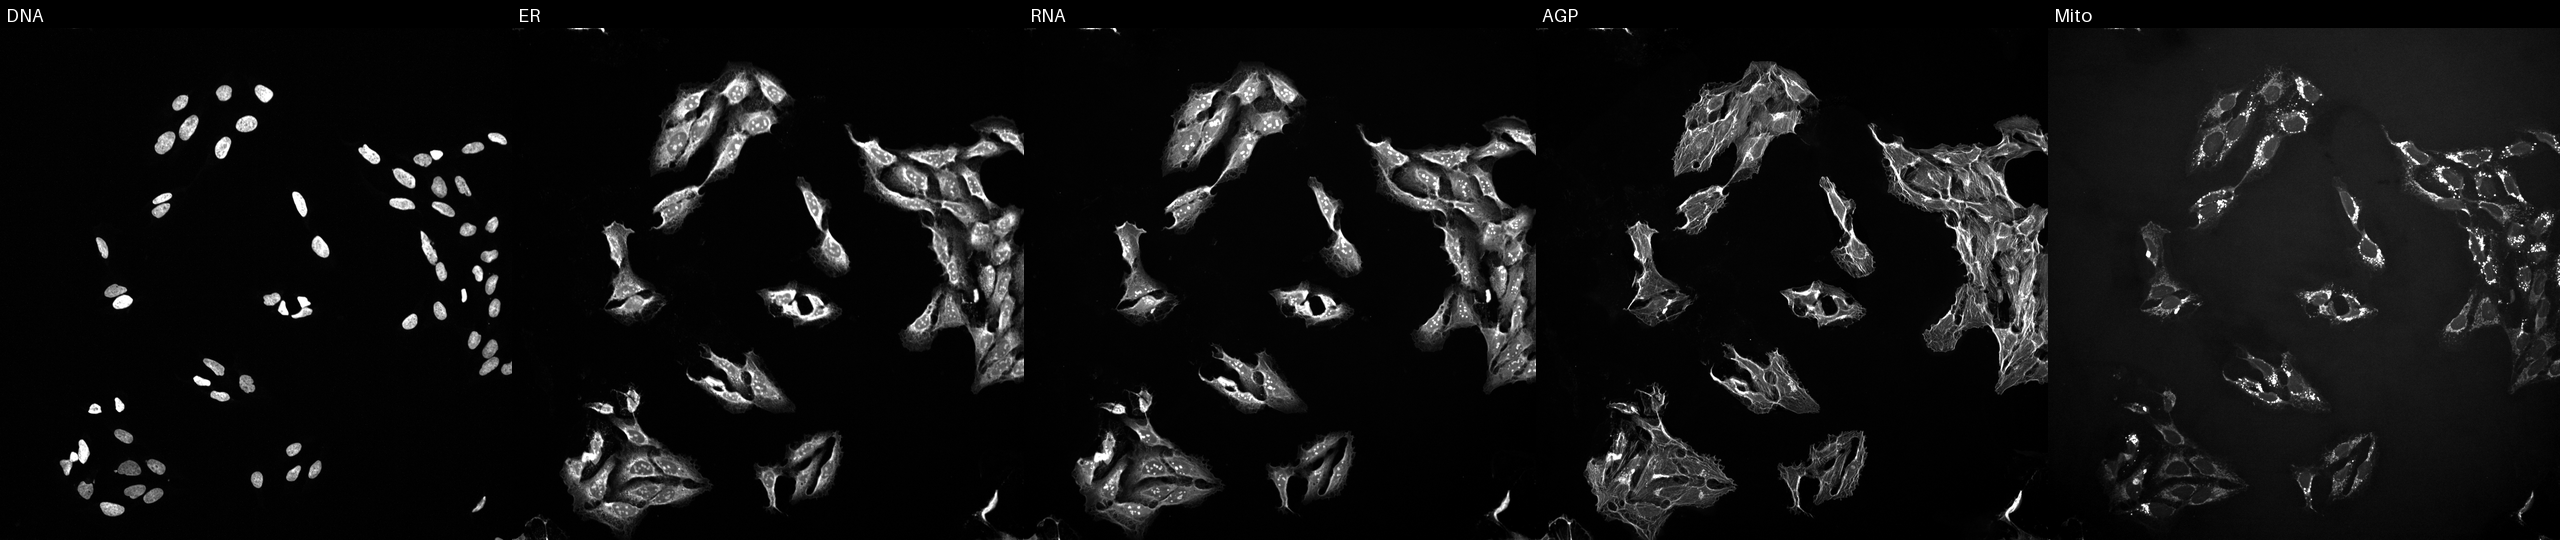
JUMP Cell Painting — TARGET2 plate. U2OS cells exposed to a small-molecule compound (InChIKey UTBOEBCWXGDOGI-UHFFFAOYSA-N) (JUMP id JCP2022_091373). From left to right: DNA (nuclei); ER (endoplasmic reticulum); RNA (nucleoli and cytoplasmic RNA); AGP (actin cytoskeleton, Golgi, and plasma membrane); Mito (mitochondria). Source 10, plate Dest210727-153003, well A12.